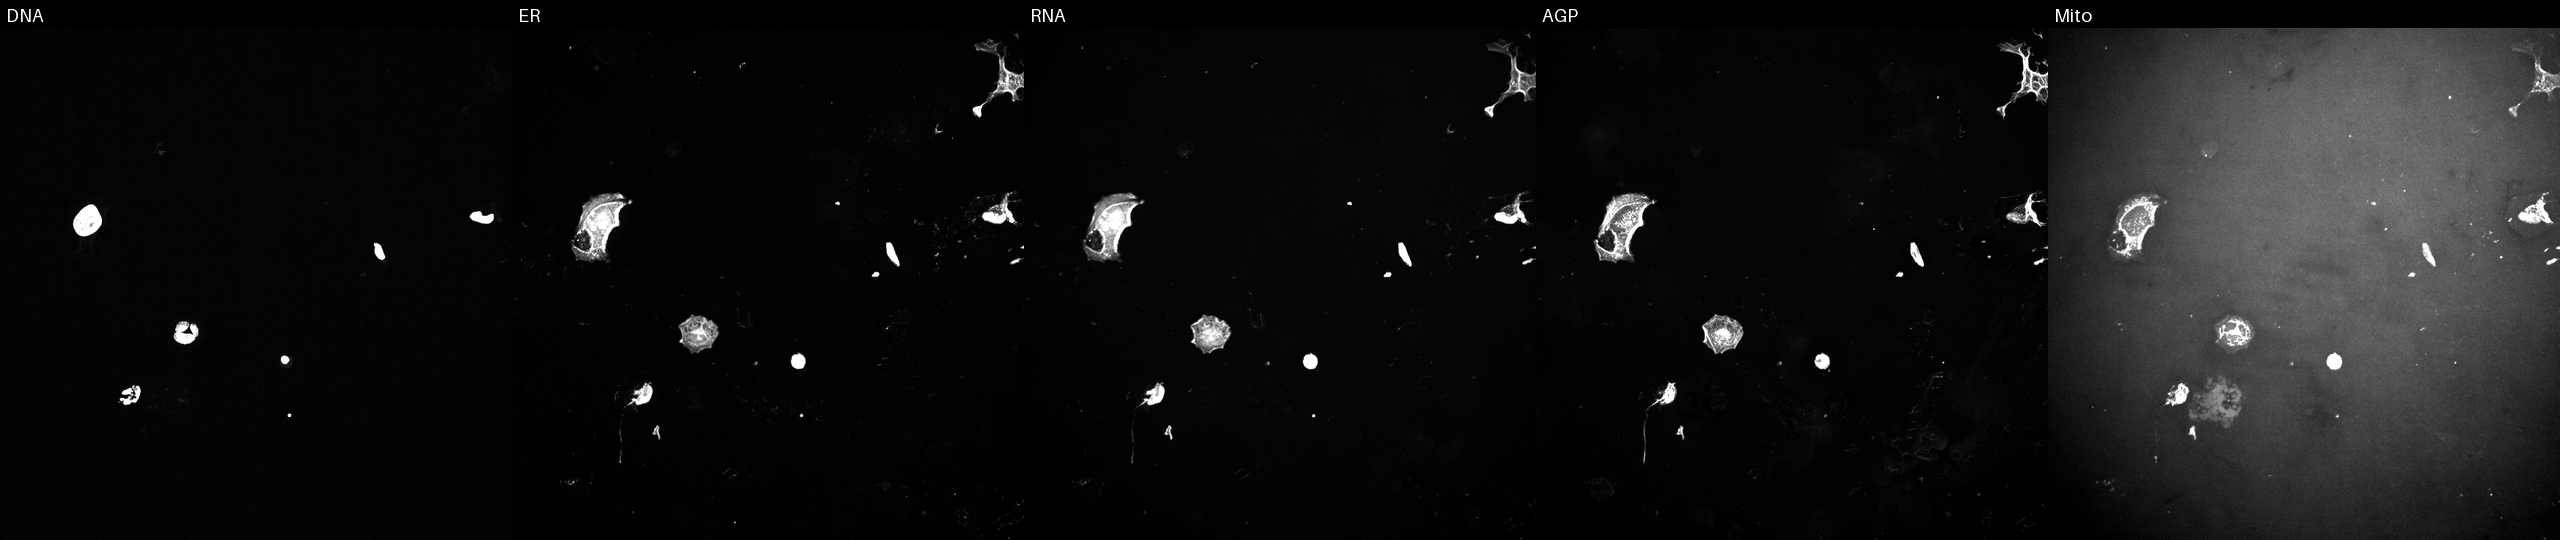
High-content fluorescence microscopy (Cell Painting). Cell line: U2OS. Perturbation: exposed to a small-molecule compound (InChIKey VSVFLGPUZJTBSD-UHFFFAOYSA-N). Channels (left→right): Hoechst 33342, concanavalin A, SYTO 14, phalloidin and WGA, MitoTracker. Source 10, plate Dest210727-153003, well D02.